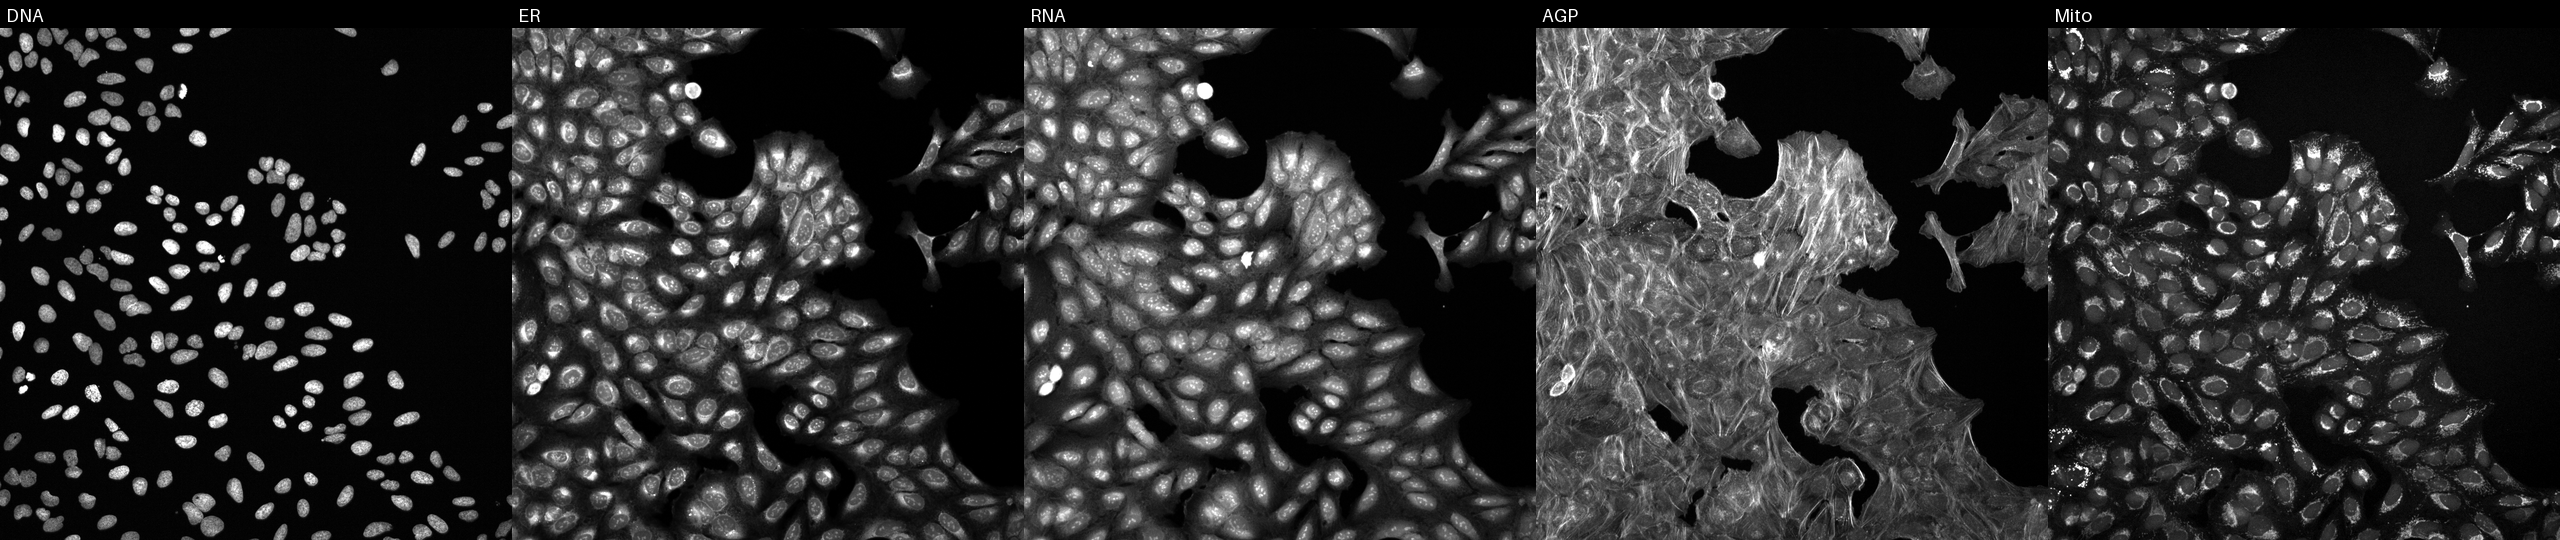
This image strip shows the five Cell Painting channels for a single field of U2OS cells exposed to a small-molecule compound (InChIKey UWGVEGMNFQCYQO-UHFFFAOYSA-N) [SMILES: COc1cccc(OC)c1C(=O)NCCc1csc(-c2ccc(F)cc2)n1] (JUMP id JCP2022_091987). The five panels, left to right, show Hoechst 33342, concanavalin A, SYTO 14, phalloidin and WGA, MitoTracker. Source 6, plate 110000293082, well K09.